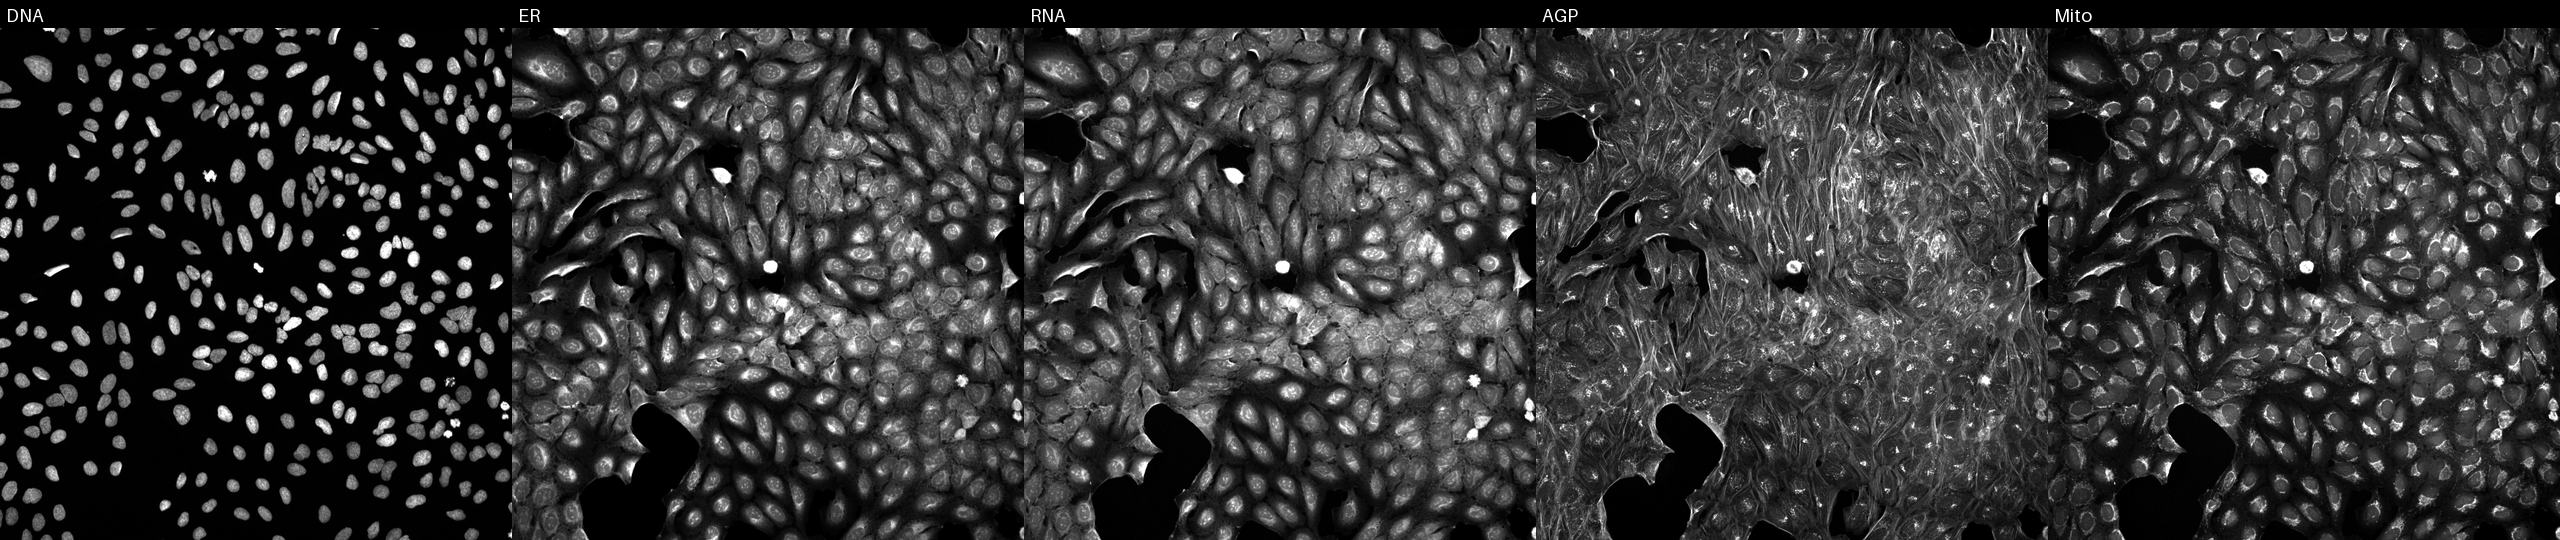
High-content fluorescence microscopy (Cell Painting). Cell line: U2OS. Perturbation: treated with DMSO vehicle only (negative control). Panels show, left to right, Hoechst 33342, concanavalin A, SYTO 14, phalloidin and WGA, MitoTracker. Source 5, plate ACPJUM012, well C16.